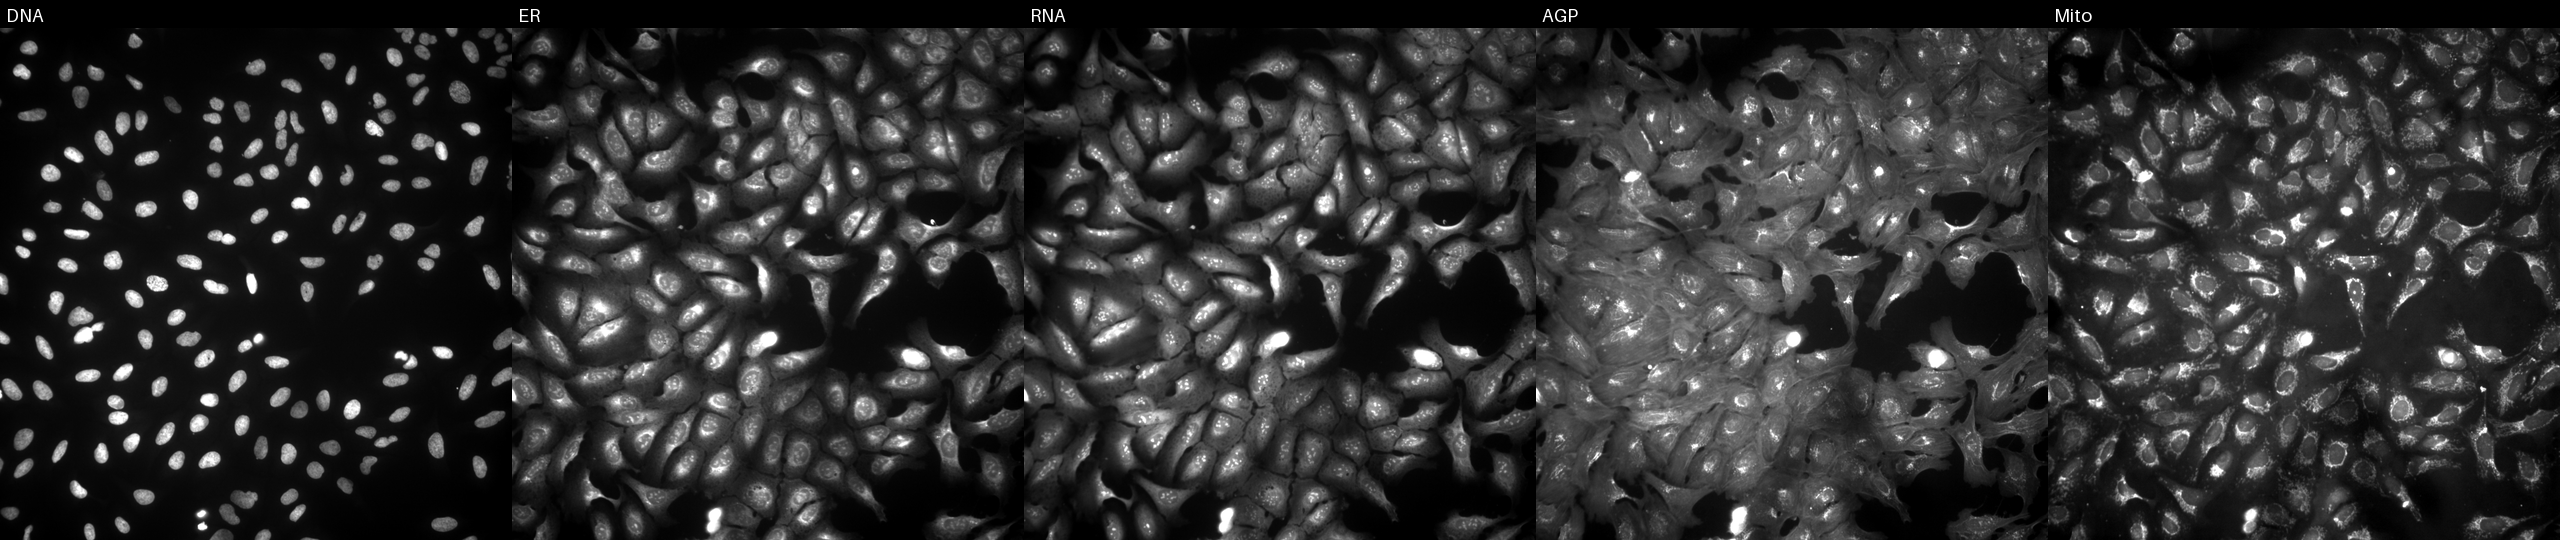
This image strip shows the five Cell Painting channels for a single field of U2OS cells with CCDC110 overexpressed (ORF). The five panels, left to right, show DNA (nuclei); ER (endoplasmic reticulum); RNA (nucleoli and cytoplasmic RNA); AGP (actin cytoskeleton, Golgi, and plasma membrane); Mito (mitochondria). Source 4, plate BR00123506, well I24.